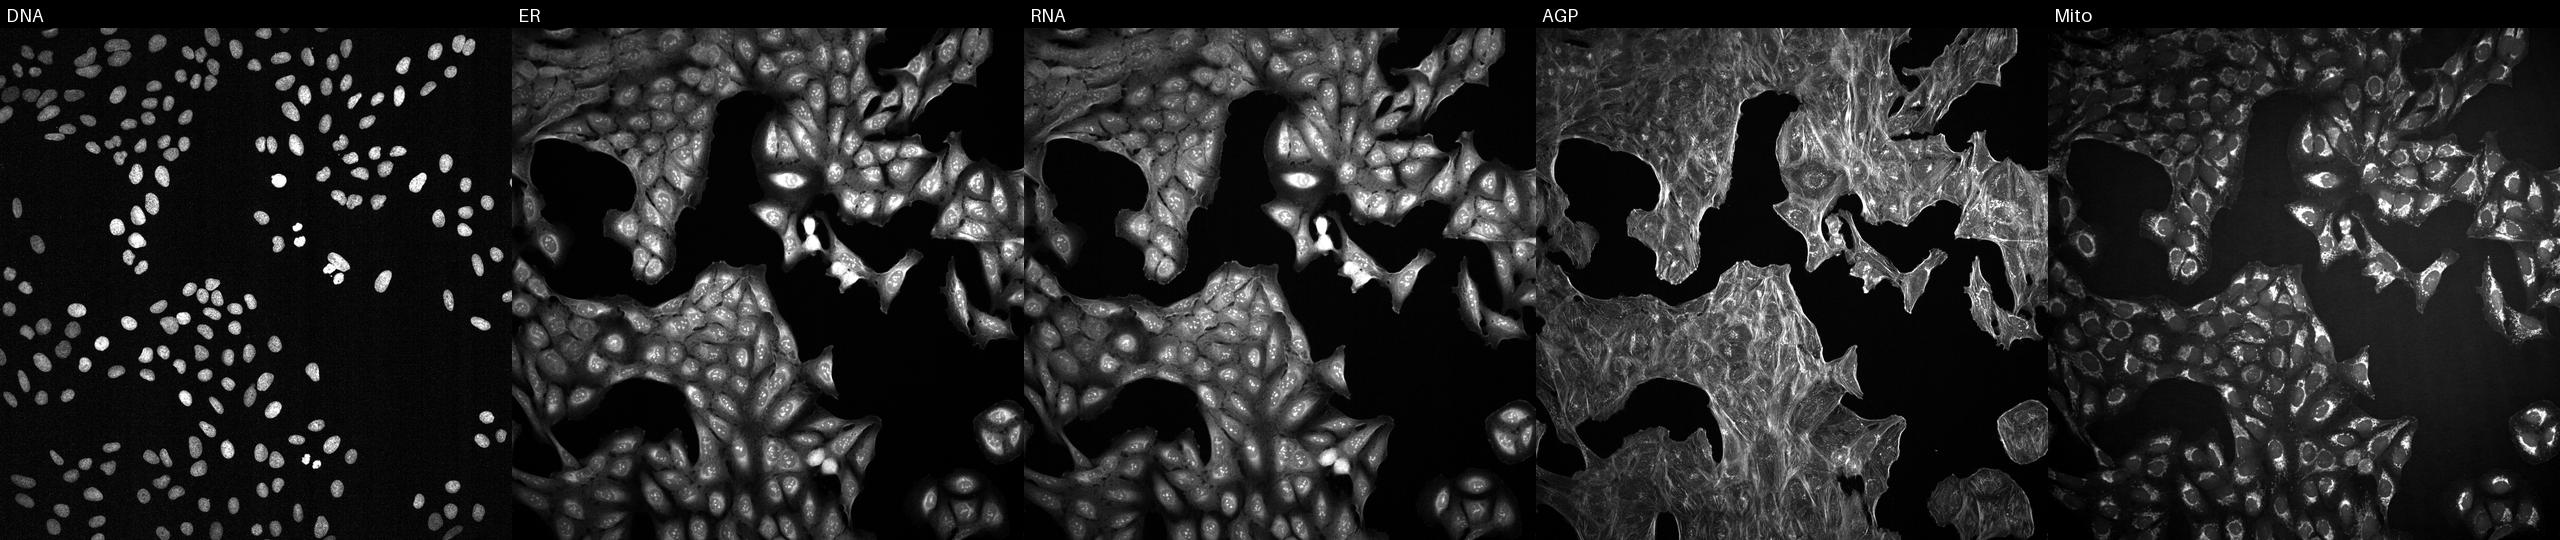
The five panels, left to right, show Hoechst 33342, concanavalin A, SYTO 14, phalloidin and WGA, MitoTracker. U2OS osteosarcoma cells exposed to a small-molecule compound (InChIKey NEMHKCNXXRQYRF-UHFFFAOYSA-N) (JUMP id JCP2022_058461). Cell Painting assay, JUMP-CP dataset. Source 2, plate 1053599503, well M24.